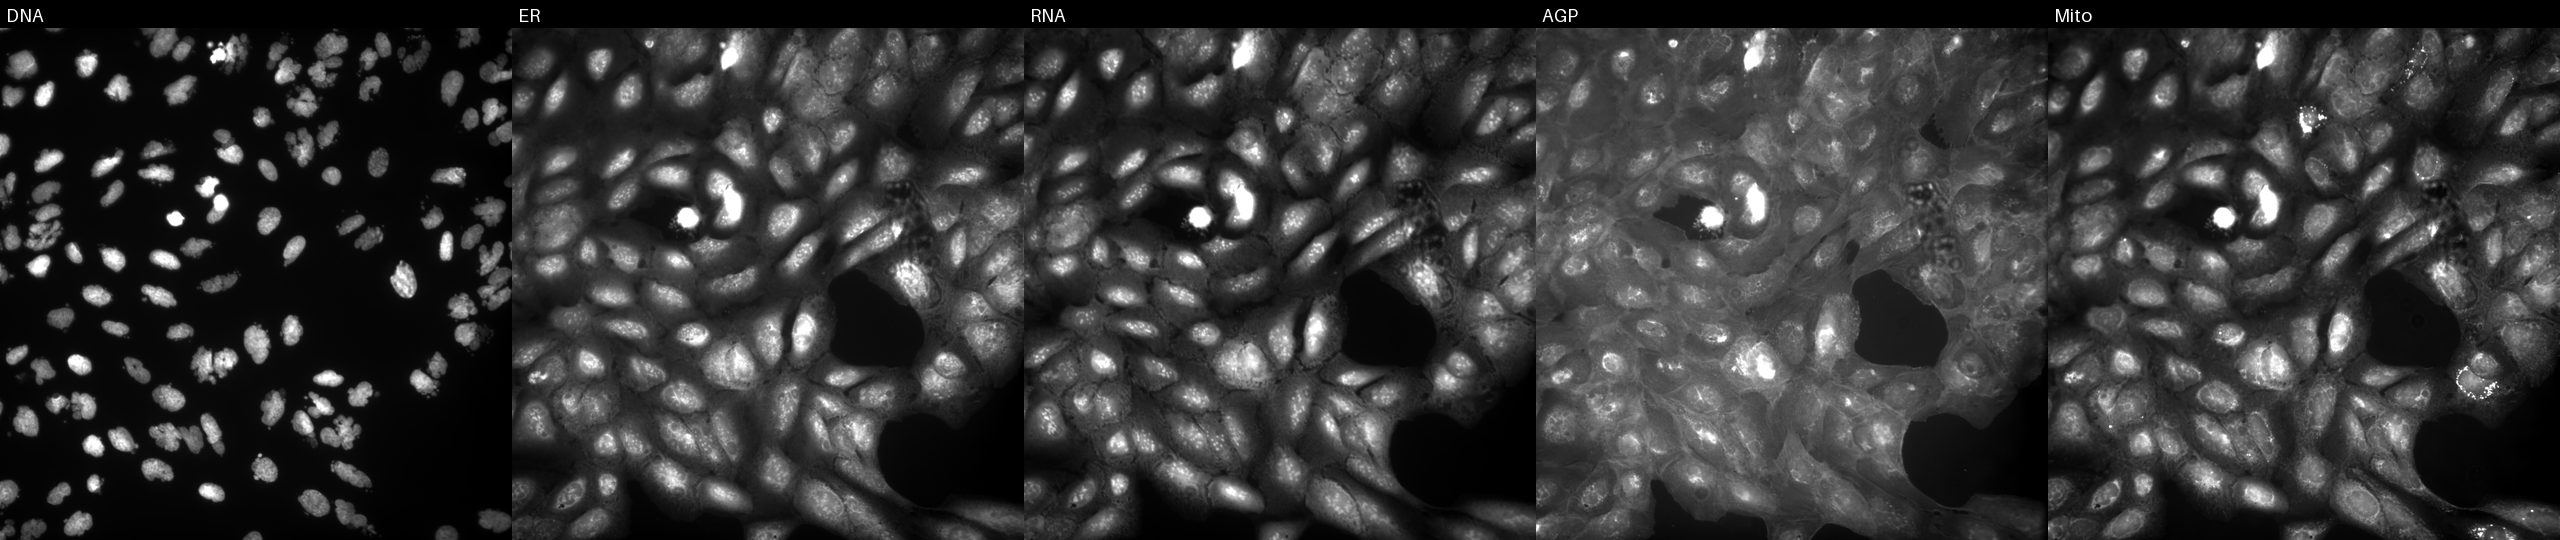
JUMP Cell Painting — COMPOUND plate. U2OS cells treated with AMG900 (positive-control compound) (JUMP id JCP2022_037716). From left to right: Hoechst 33342, concanavalin A, SYTO 14, phalloidin and WGA, MitoTracker. Source 9, plate GR00003381, well R48.